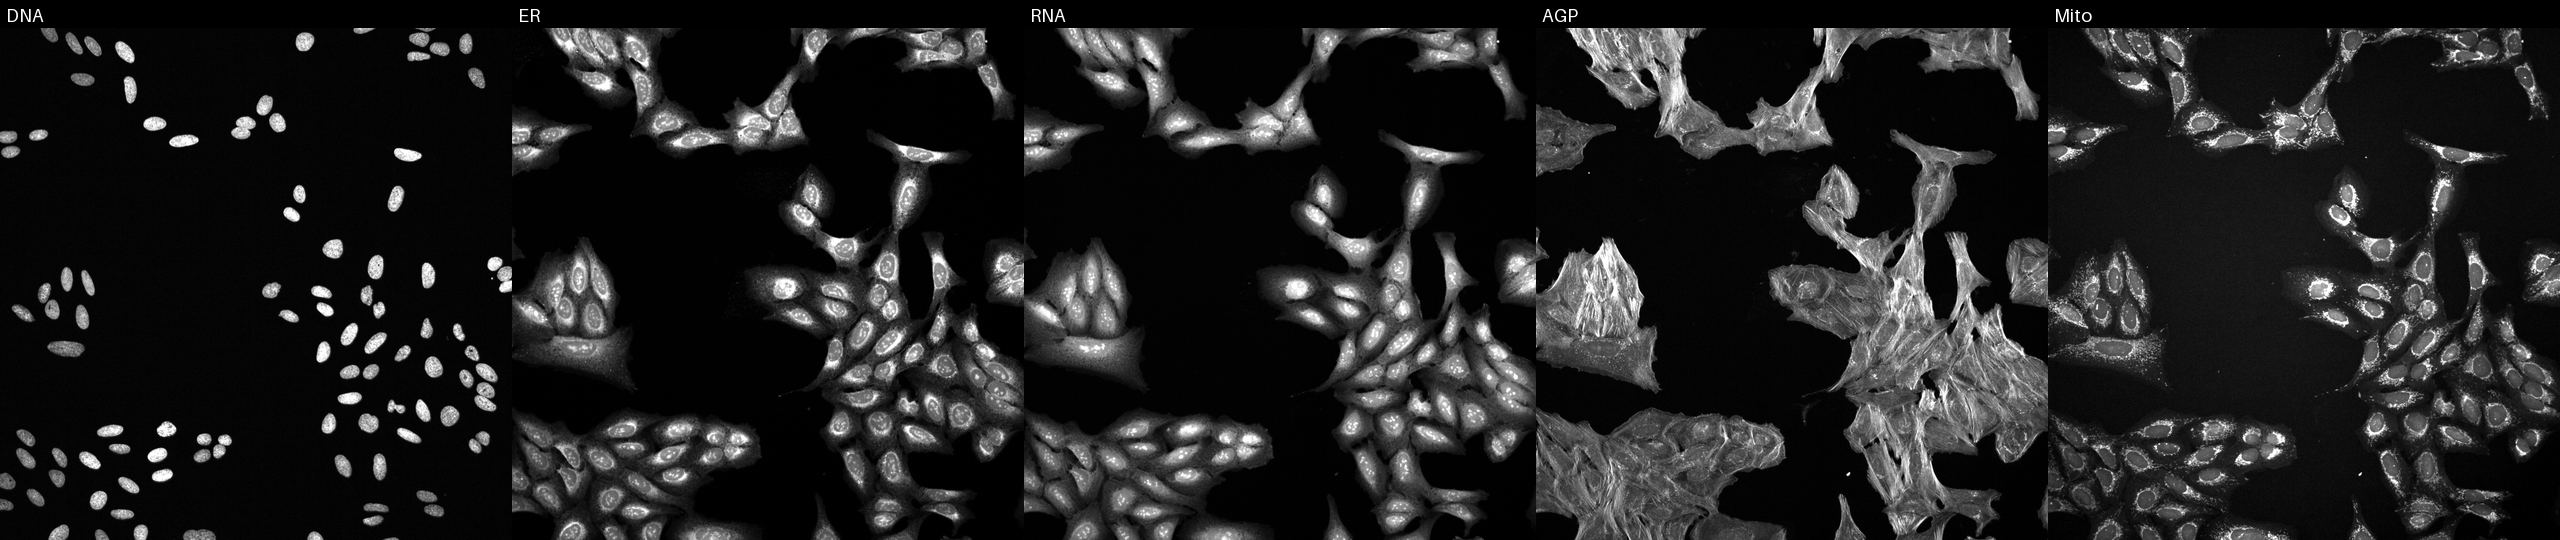
JUMP Cell Painting — COMPOUND plate. U2OS cells exposed to a small-molecule compound (InChIKey IHSSOVCFMBDDQH-UHFFFAOYSA-N) [SMILES: CCn1cc(NC(=O)c2ccc(Br)o2)c(C(N)=O)n1]. Channels (left→right): DNA (nuclei); ER (endoplasmic reticulum); RNA (nucleoli and cytoplasmic RNA); AGP (actin cytoskeleton, Golgi, and plasma membrane); Mito (mitochondria).